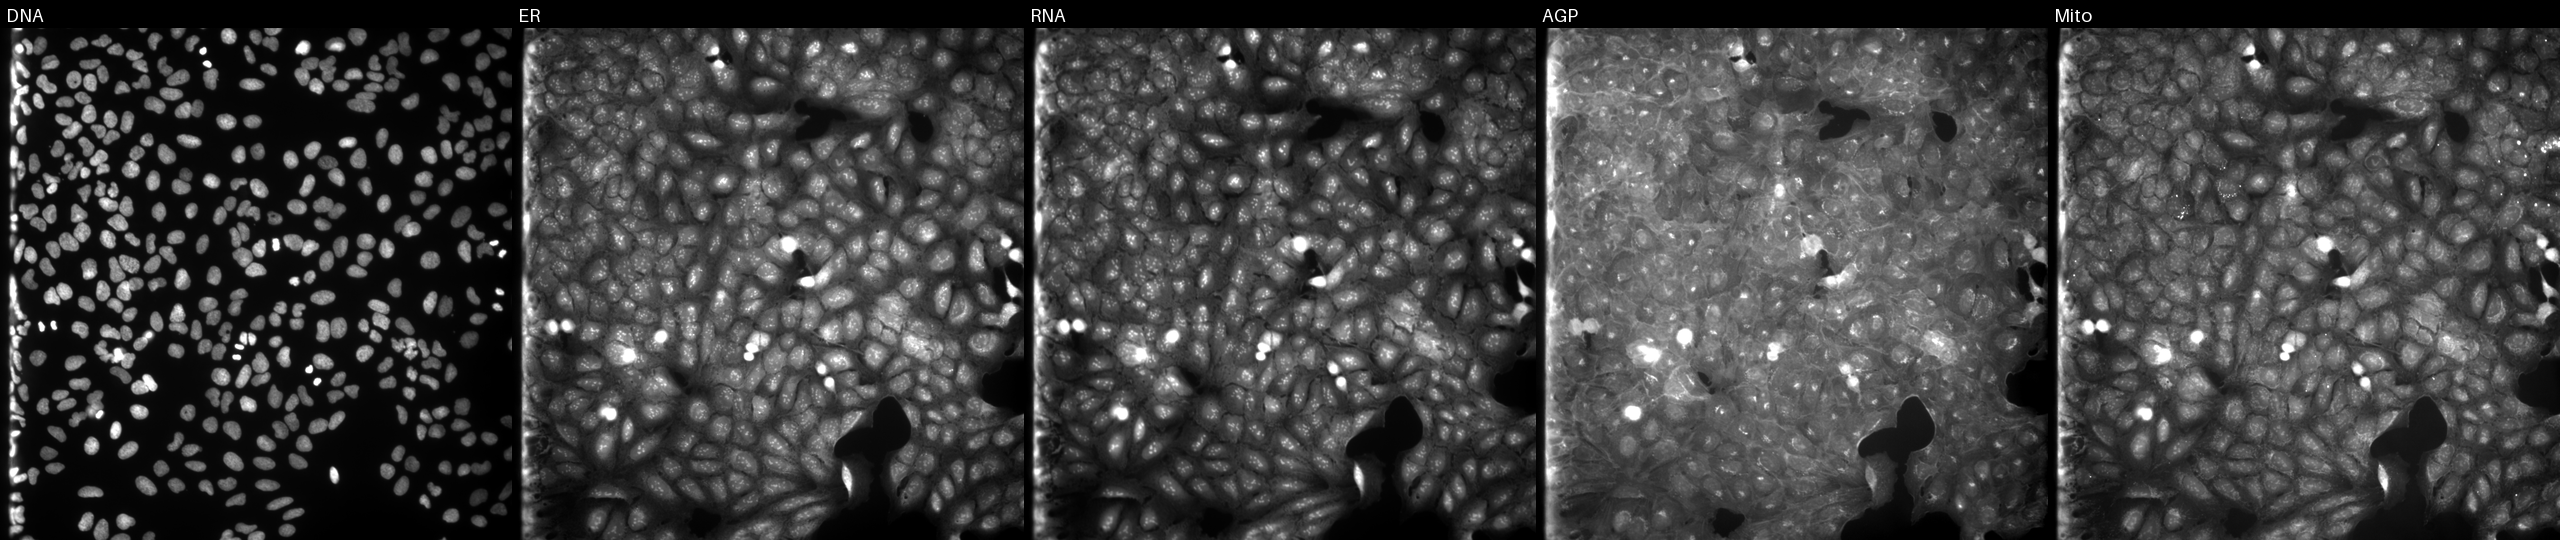
The five panels, left to right, show Hoechst 33342, concanavalin A, SYTO 14, phalloidin and WGA, MitoTracker. U2OS osteosarcoma cells exposed to a small-molecule compound (InChIKey YEDBGJGVFOBORP-UHFFFAOYSA-N) (JUMP id JCP2022_107886). Cell Painting assay, JUMP-CP dataset.